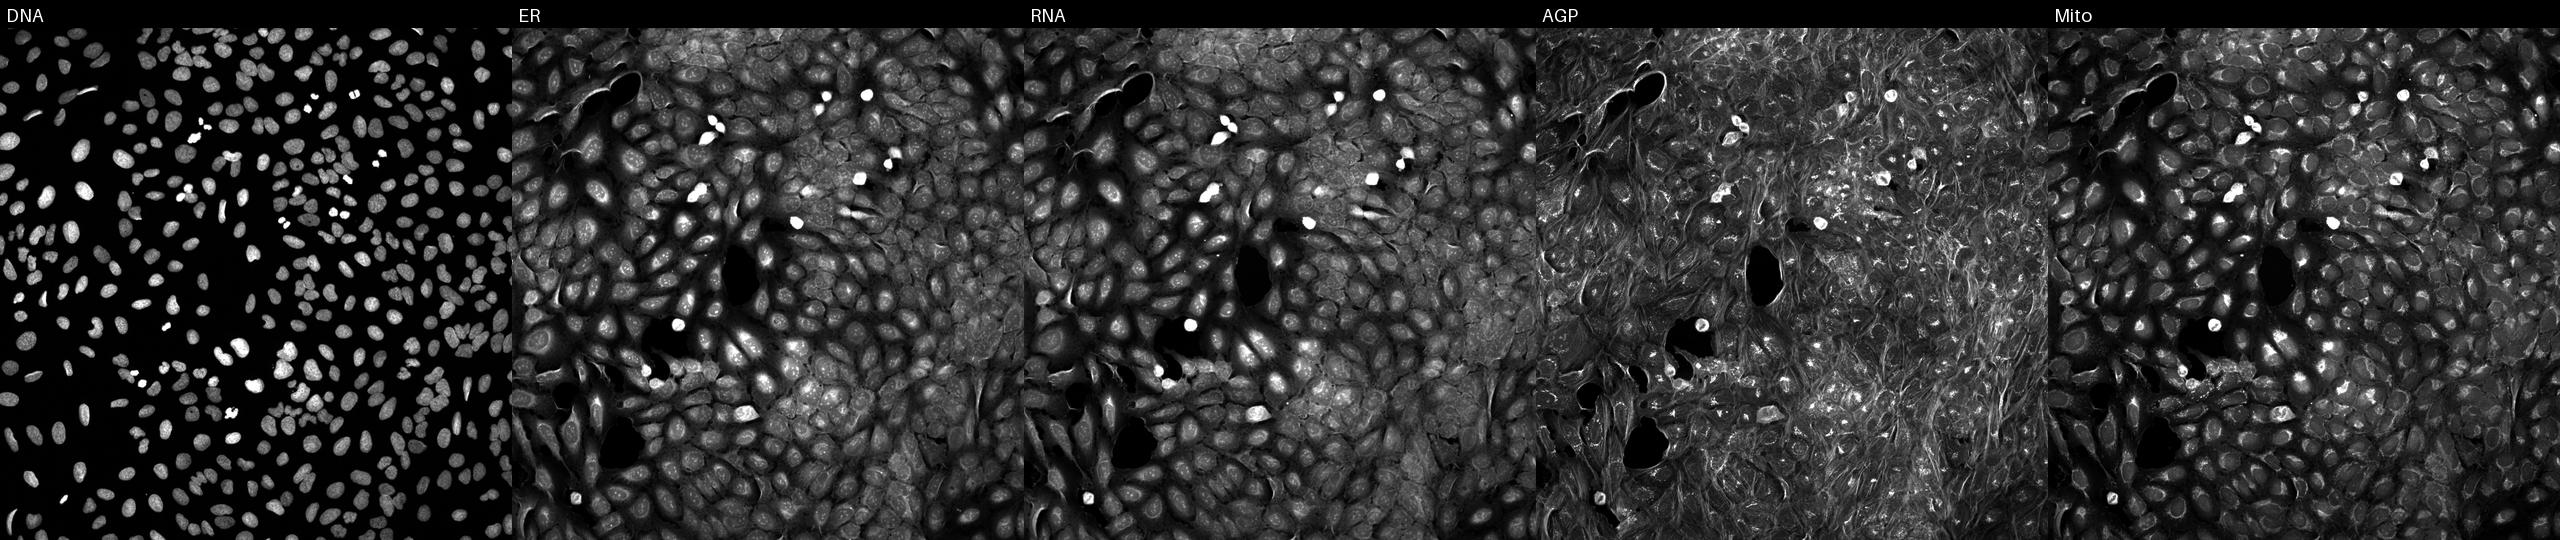
U2OS cells, Cell Painting assay, exposed to DMSO alone as a negative control. The five panels, left to right, show DNA (nuclei); ER (endoplasmic reticulum); RNA (nucleoli and cytoplasmic RNA); AGP (actin cytoskeleton, Golgi, and plasma membrane); Mito (mitochondria). Each panel is percentile-stretched 16-bit fluorescence.